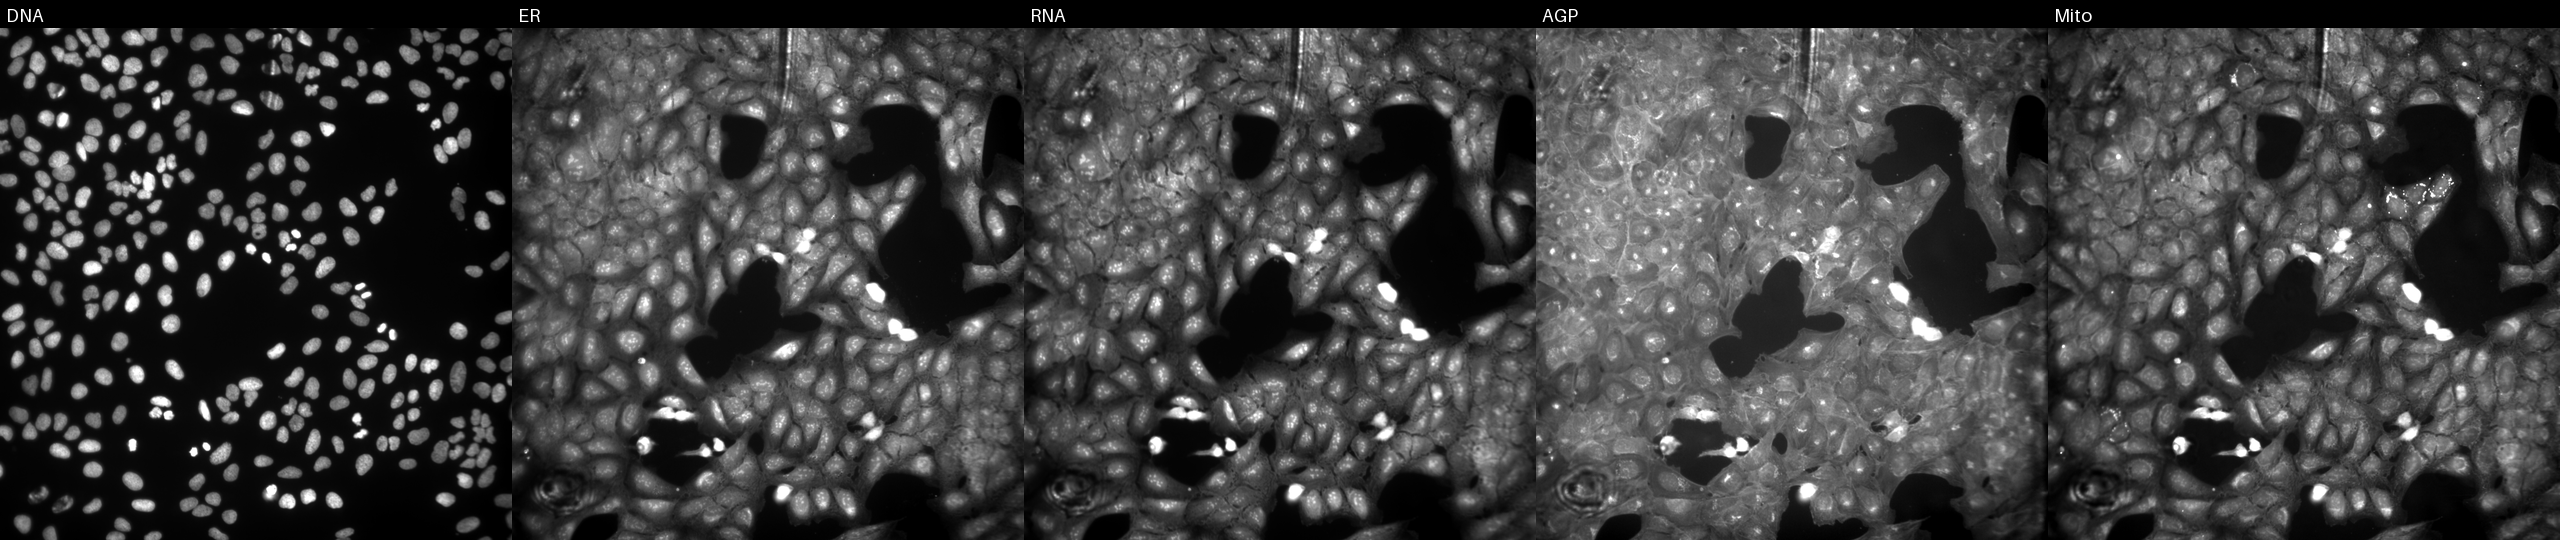
Five-channel Cell Painting image of U2OS cells treated with a small-molecule compound (InChIKey XTYVIHBWMOVESC-UHFFFAOYSA-N). Panels show, left to right, Hoechst 33342, concanavalin A, SYTO 14, phalloidin and WGA, MitoTracker.